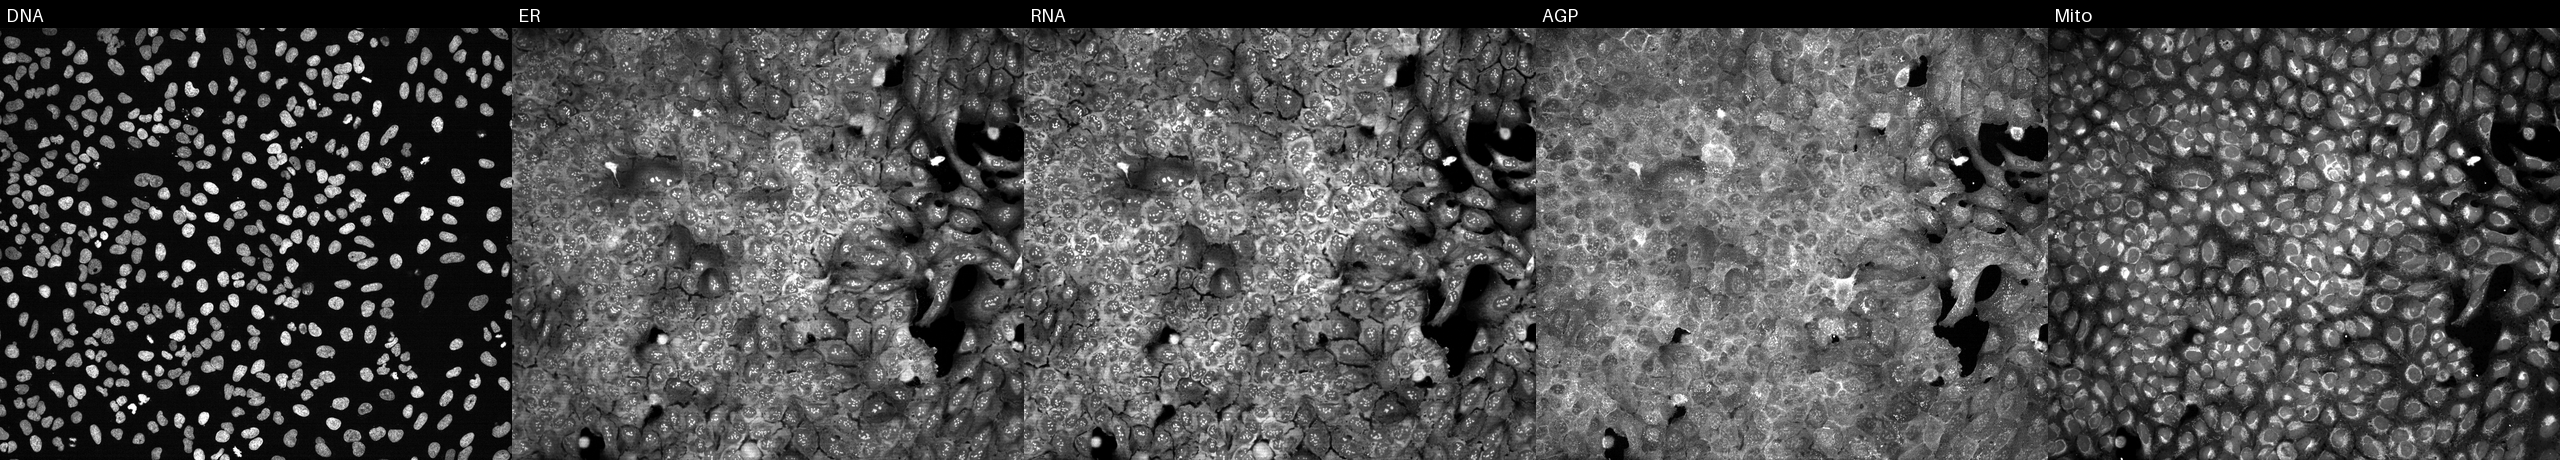
Five-channel Cell Painting image of U2OS cells following CRISPR knockout of LDHC. From left to right: Hoechst 33342, concanavalin A, SYTO 14, phalloidin and WGA, MitoTracker.